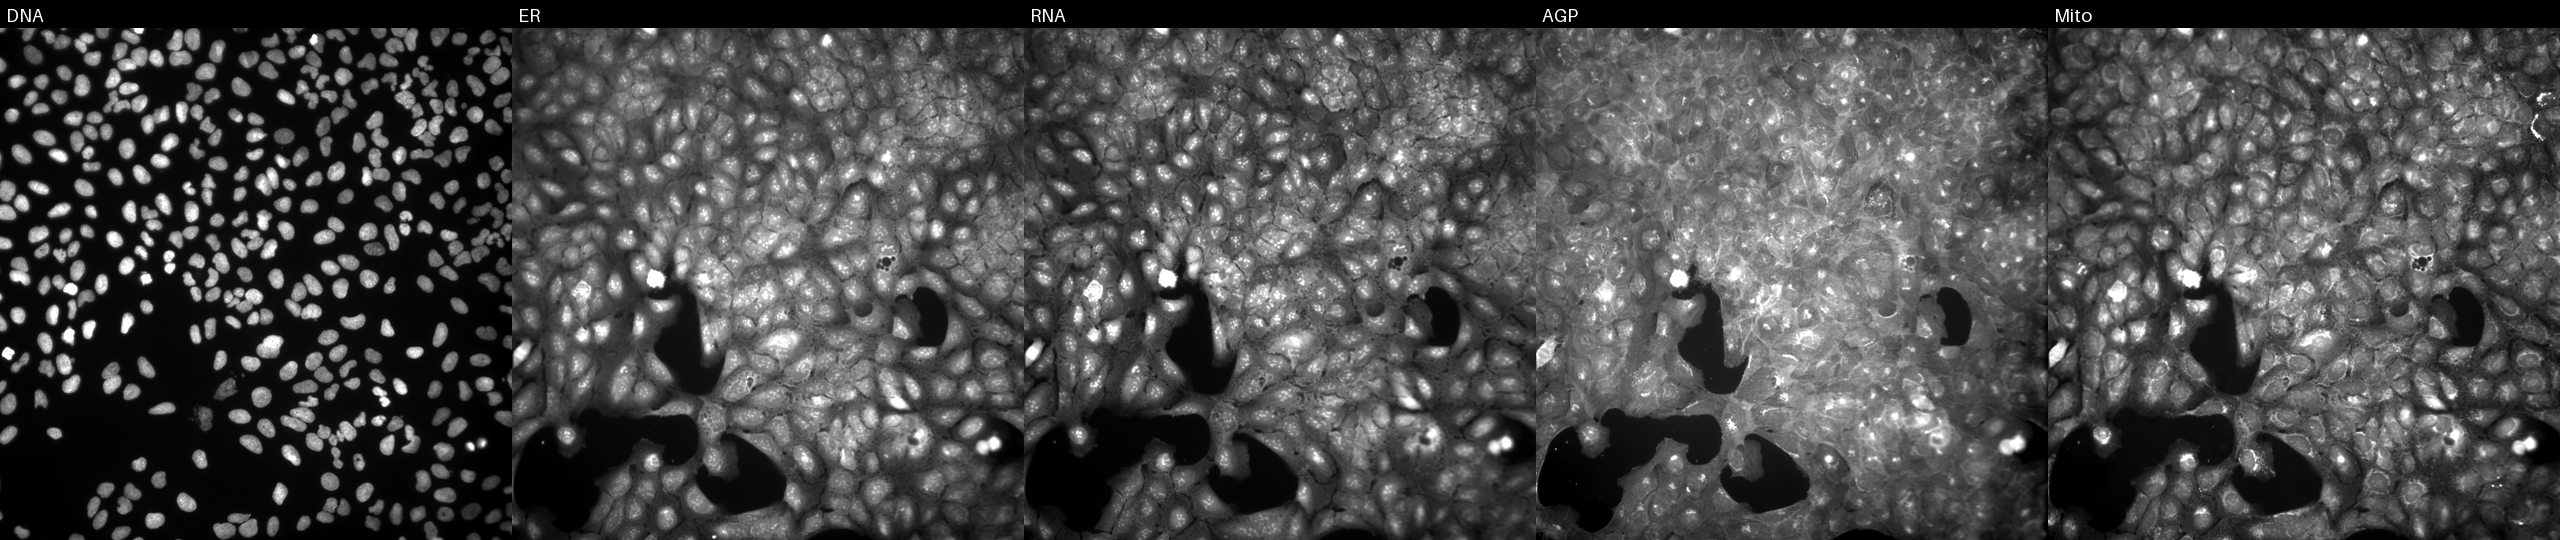
Five-channel Cell Painting image of U2OS cells exposed to a small-molecule compound (InChIKey WPJFZHDQSPUZDP-UHFFFAOYSA-N). The five panels, left to right, show DNA, ER, RNA, AGP, and Mito.